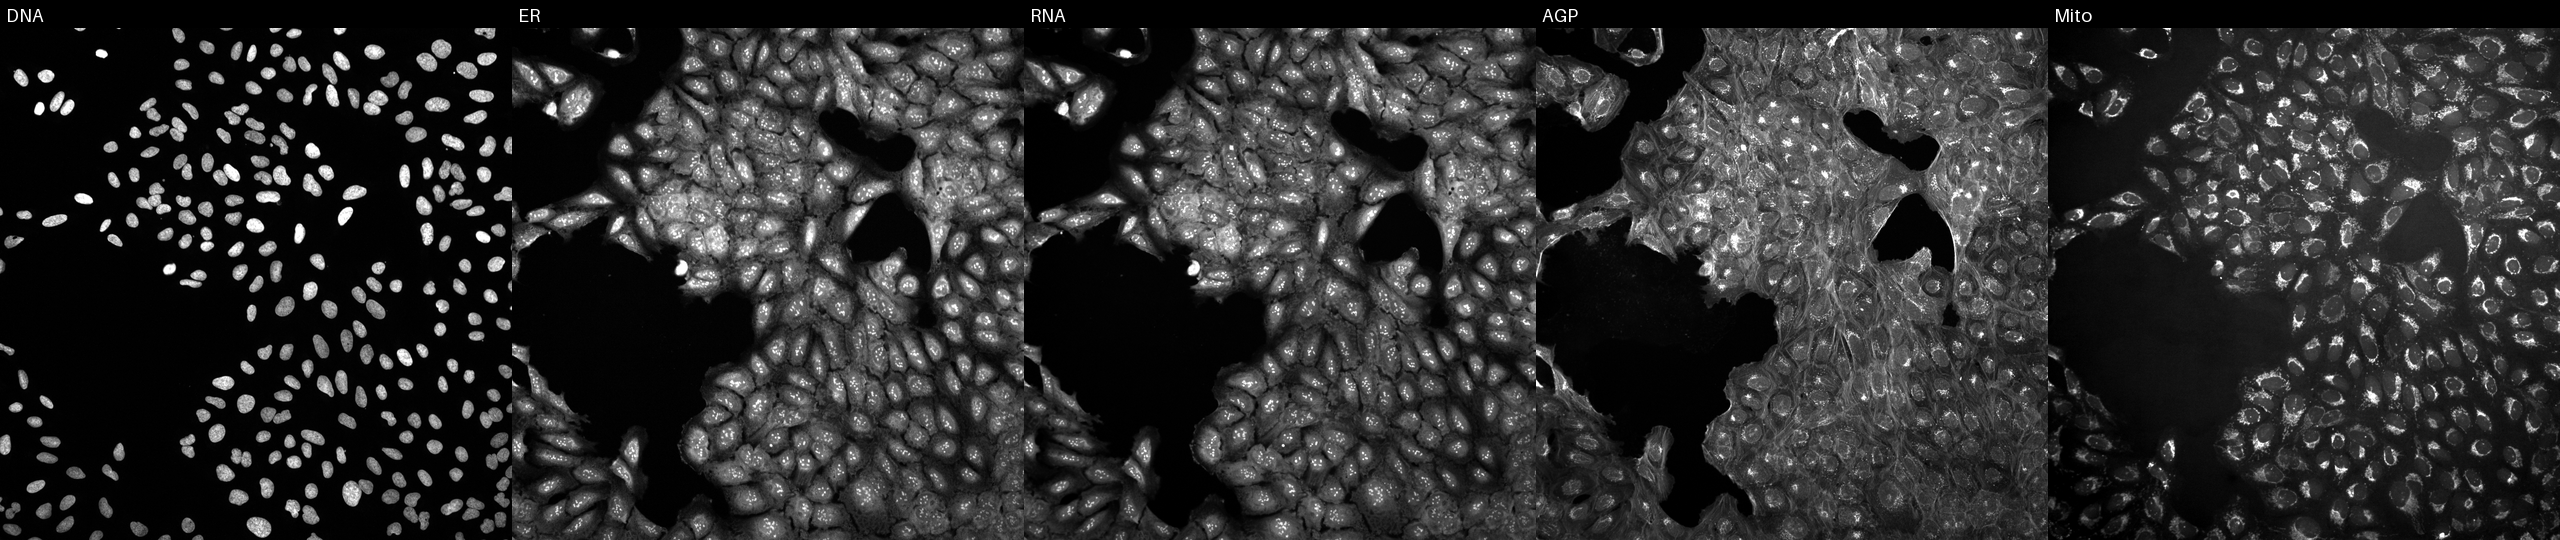
JUMP Cell Painting — COMPOUND plate. U2OS cells in an empty control well (no perturbation) (JUMP id JCP2022_999999). Panels show, left to right, Hoechst 33342, concanavalin A, SYTO 14, phalloidin and WGA, MitoTracker.